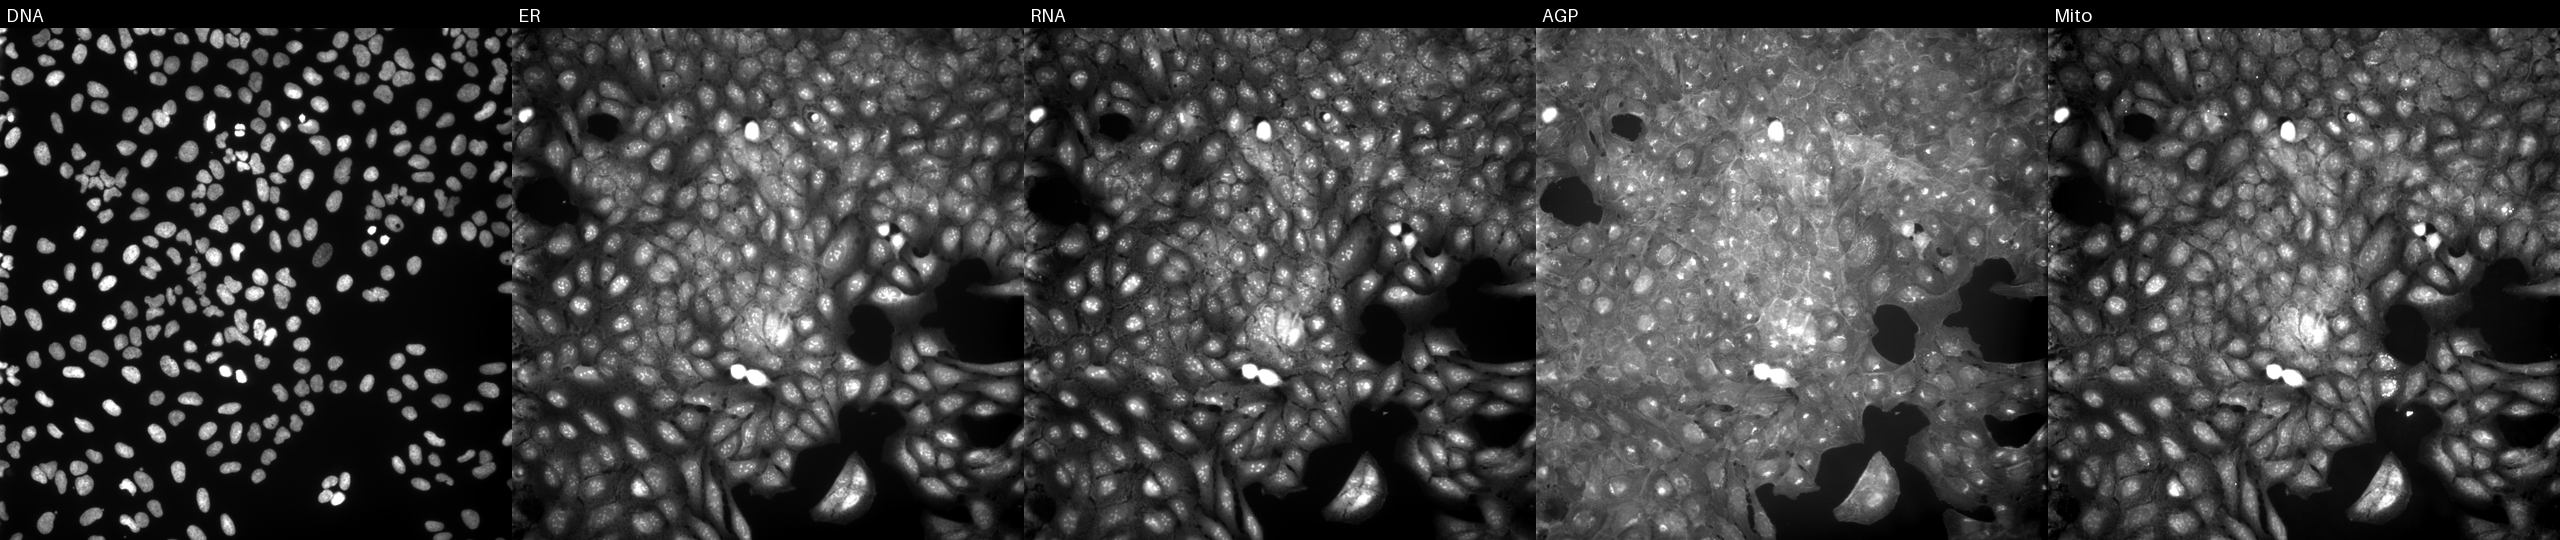
High-content fluorescence microscopy (Cell Painting). Cell line: U2OS. Perturbation: exposed to DMSO alone as a negative control (JUMP id JCP2022_033924). From left to right: DNA, ER, RNA, AGP, and Mito. Source 9, plate GR00003382, well D26.